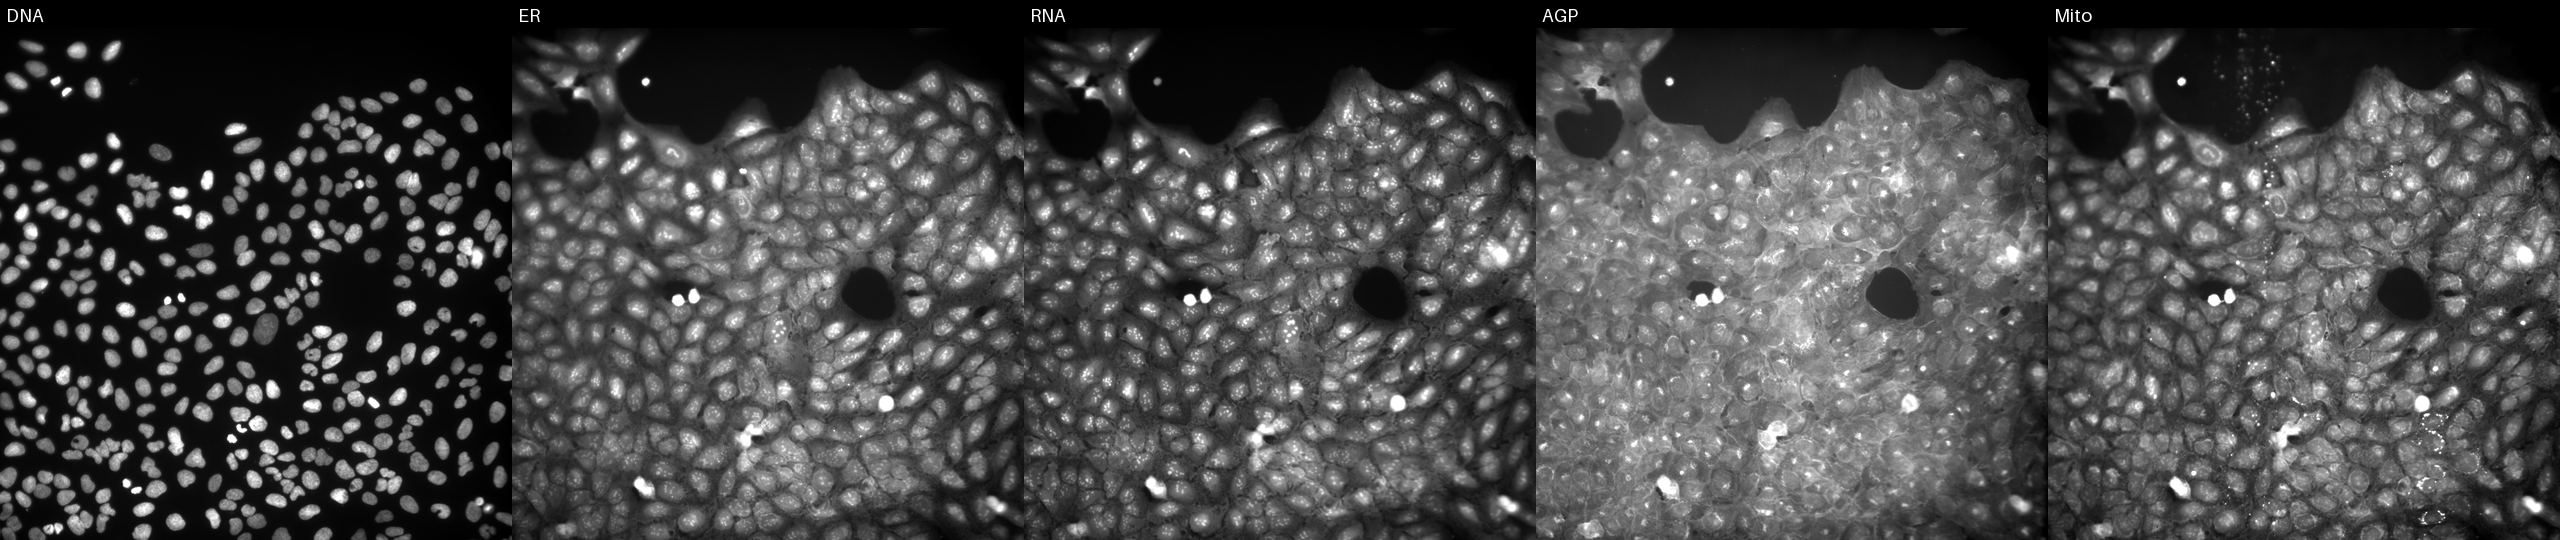
U2OS cells, Cell Painting assay, treated with a small-molecule compound (InChIKey NHMJUWHQLQCLPN-UHFFFAOYSA-N) (JUMP id JCP2022_059034). From left to right: Hoechst 33342, concanavalin A, SYTO 14, phalloidin and WGA, MitoTracker. Each panel is percentile-stretched 16-bit fluorescence.